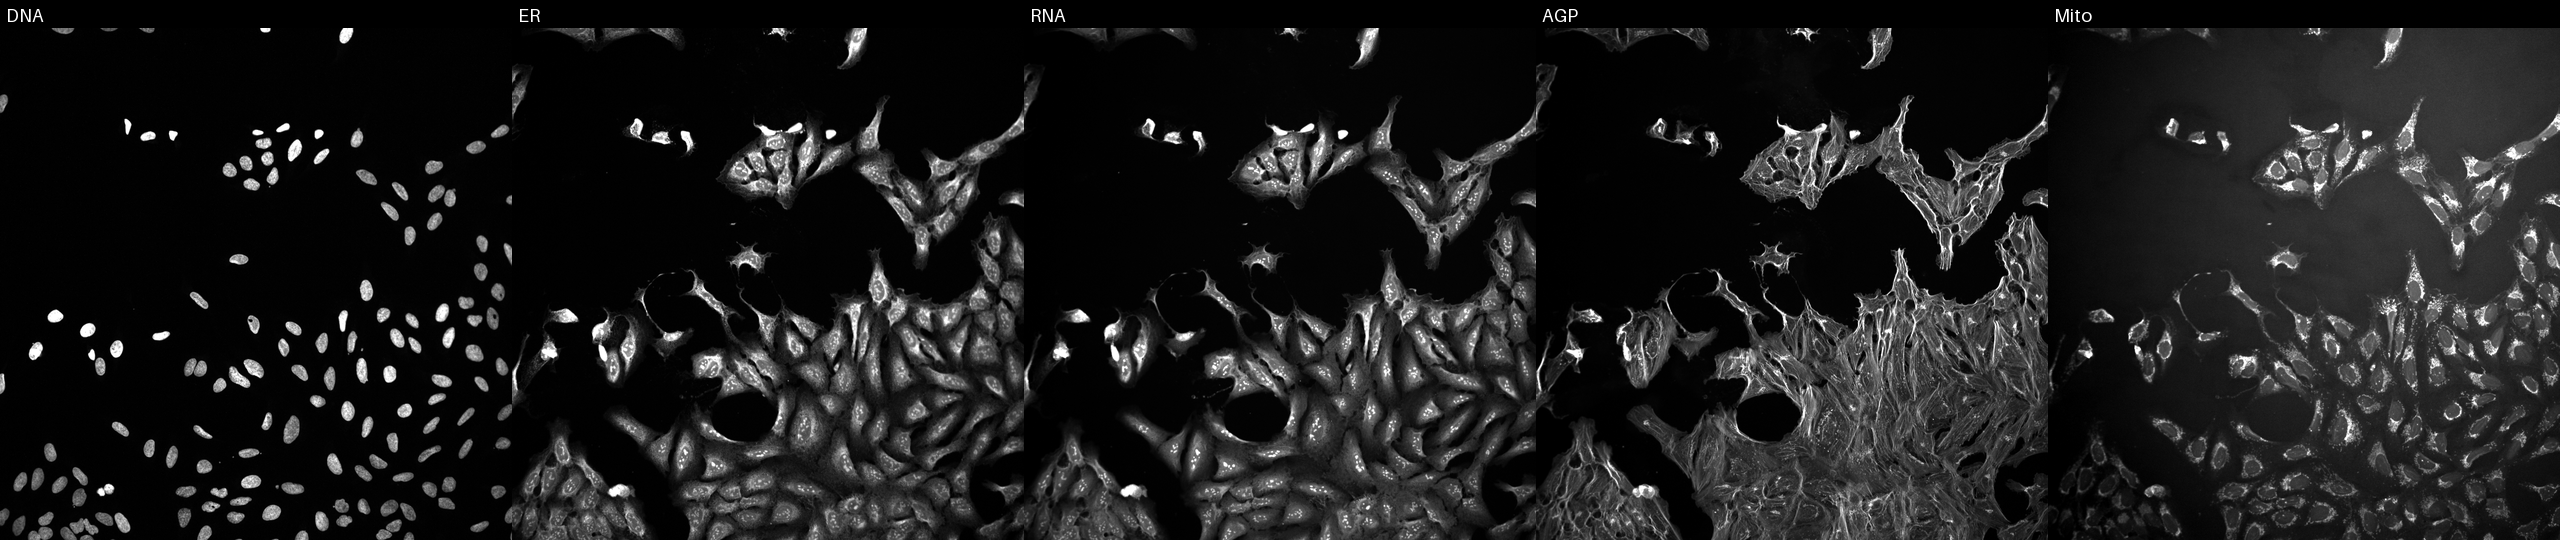
High-content fluorescence microscopy (Cell Painting). Cell line: U2OS. Perturbation: treated with a small-molecule compound (InChIKey CUIHSIWYWATEQL-UHFFFAOYSA-N) (JUMP id JCP2022_013455). From left to right: Hoechst 33342, concanavalin A, SYTO 14, phalloidin and WGA, MitoTracker.